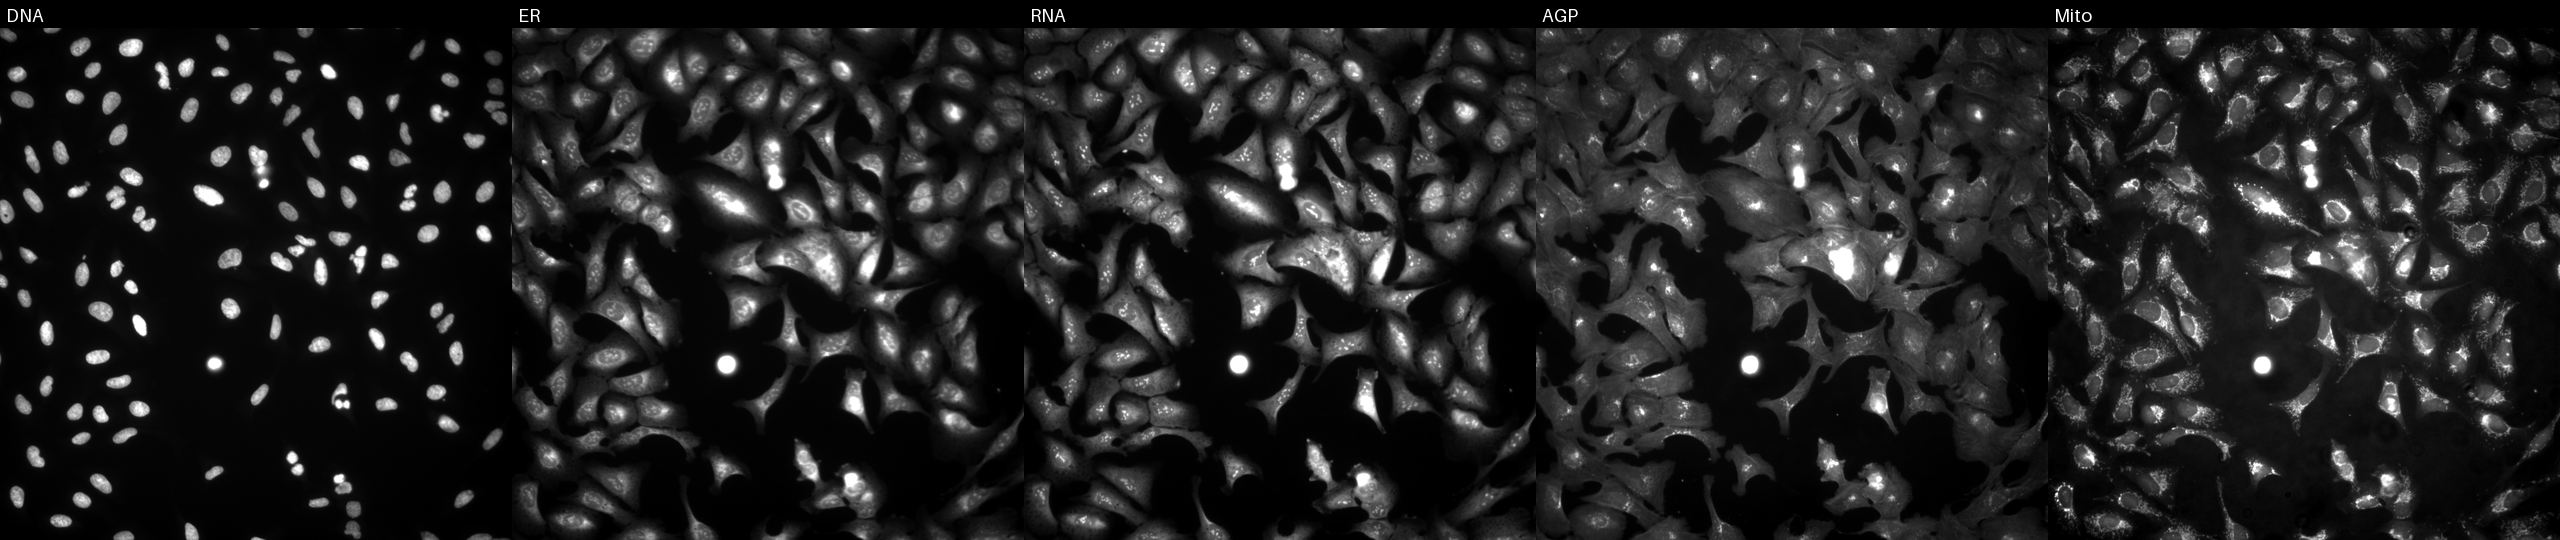
This image strip shows the five Cell Painting channels for a single field of U2OS cells transduced with an ORF construct for TRIM74. Channels (left→right): DNA, ER, RNA, AGP, and Mito. Source 4, plate BR00123509, well D23.